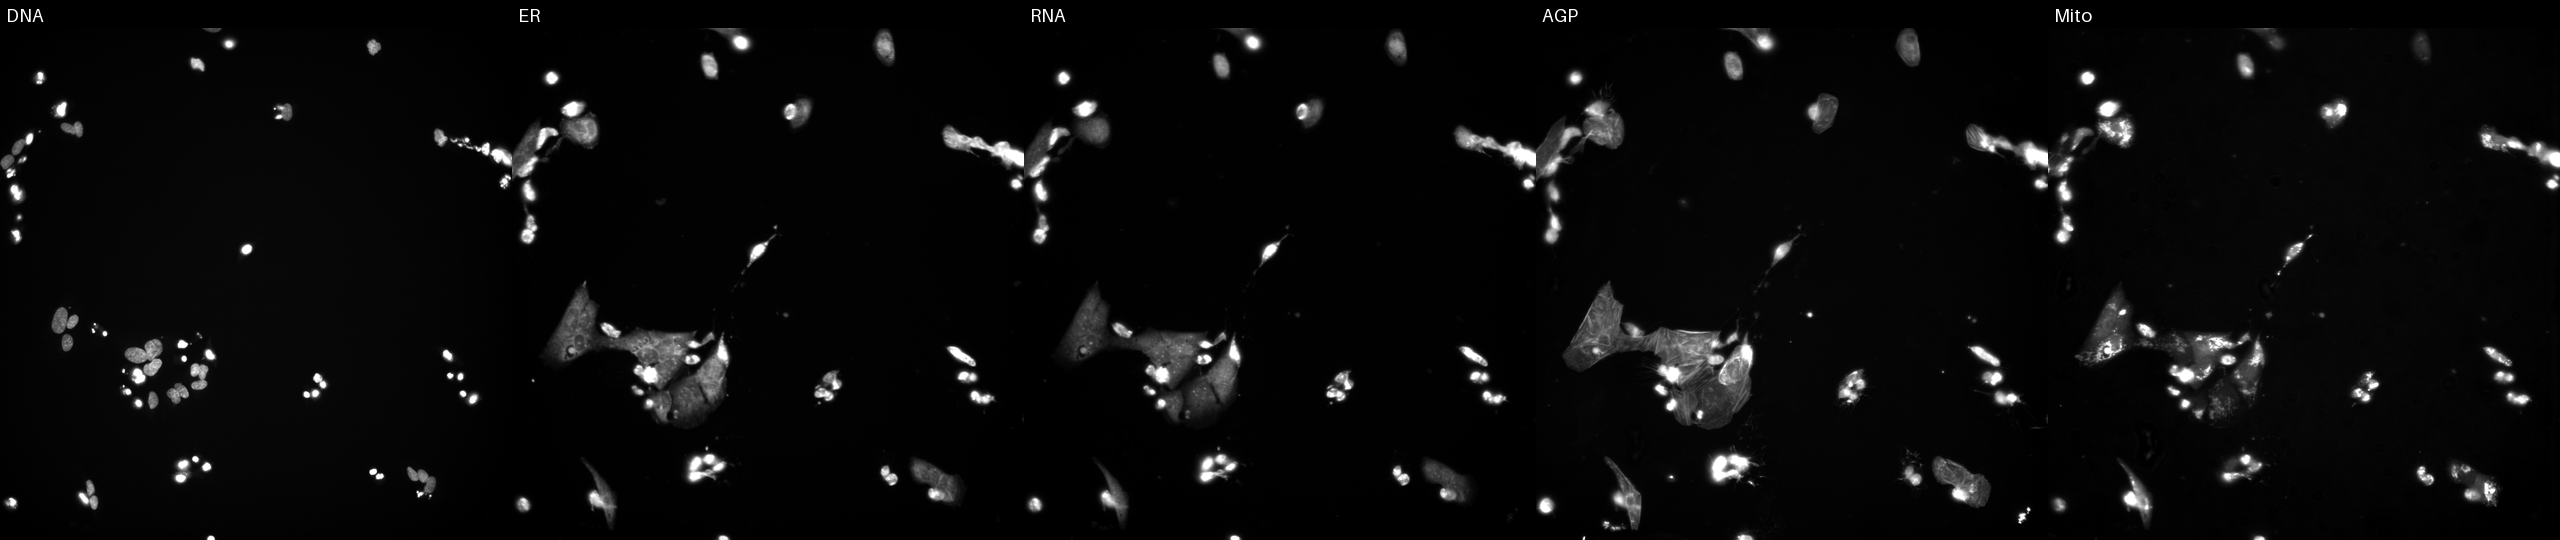
This image strip shows the five Cell Painting channels for a single field of U2OS cells treated with a small-molecule compound (JUMP id JCP2022_080920). Panels show, left to right, Hoechst 33342, concanavalin A, SYTO 14, phalloidin and WGA, MitoTracker. Source 3, plate JCPQC051, well D13.